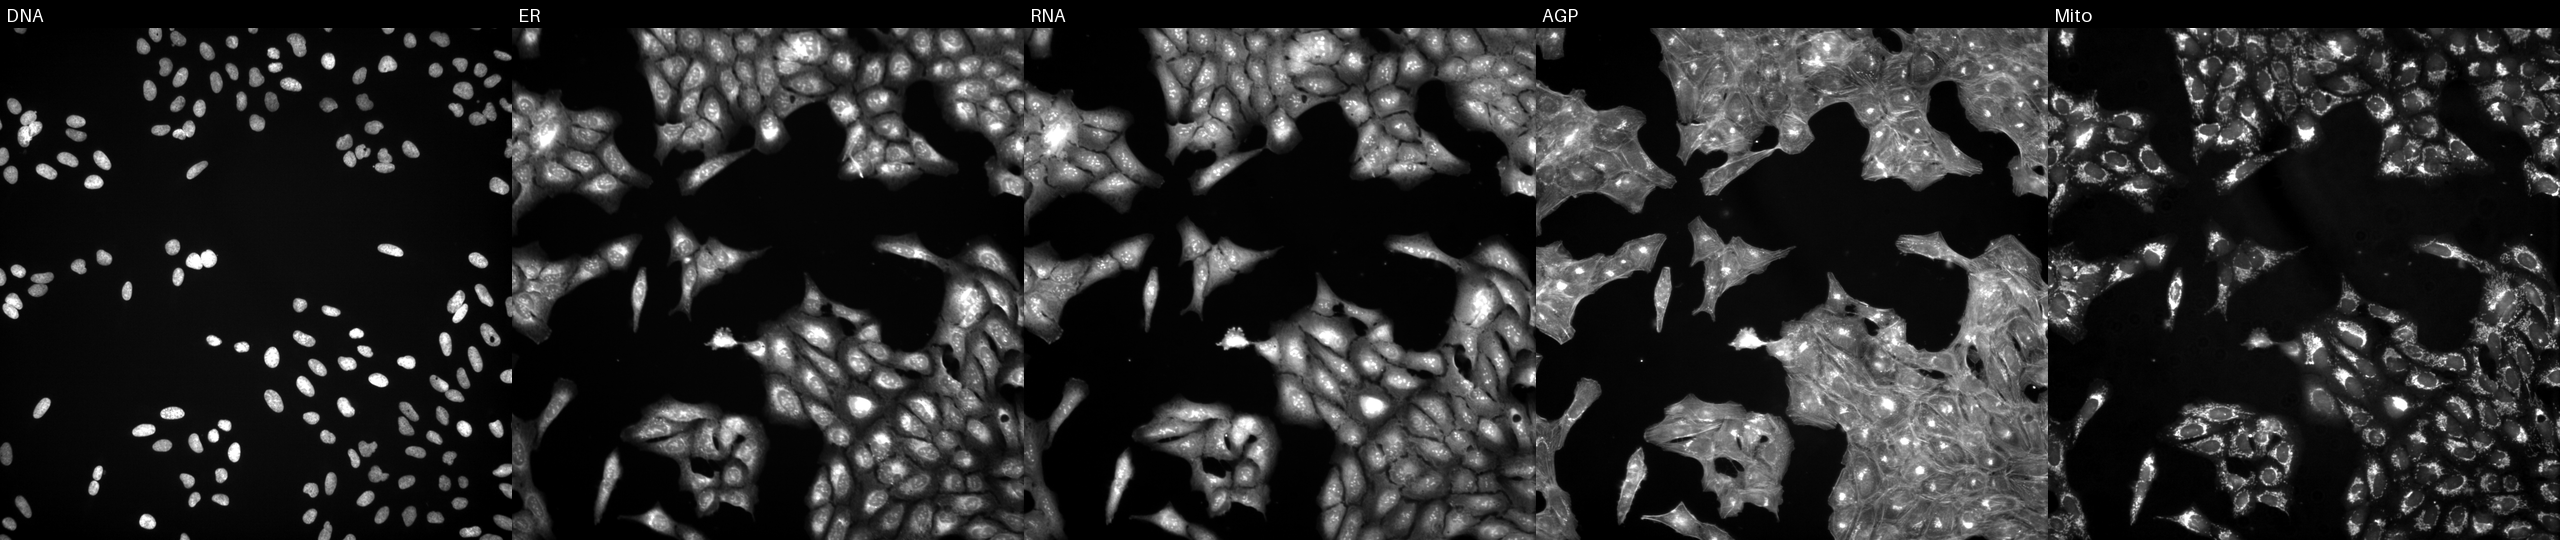
U2OS cells, Cell Painting assay, treated with a small-molecule compound [SMILES: Cc1nc2c([nH]1)-c1ccccc1N(C(=O)c1ccc(NC(=O)c3ccccc3-c3ccccc3)cc1)CC2]. From left to right: DNA (nuclei); ER (endoplasmic reticulum); RNA (nucleoli and cytoplasmic RNA); AGP (actin cytoskeleton, Golgi, and plasma membrane); Mito (mitochondria). Each panel is percentile-stretched 16-bit fluorescence.